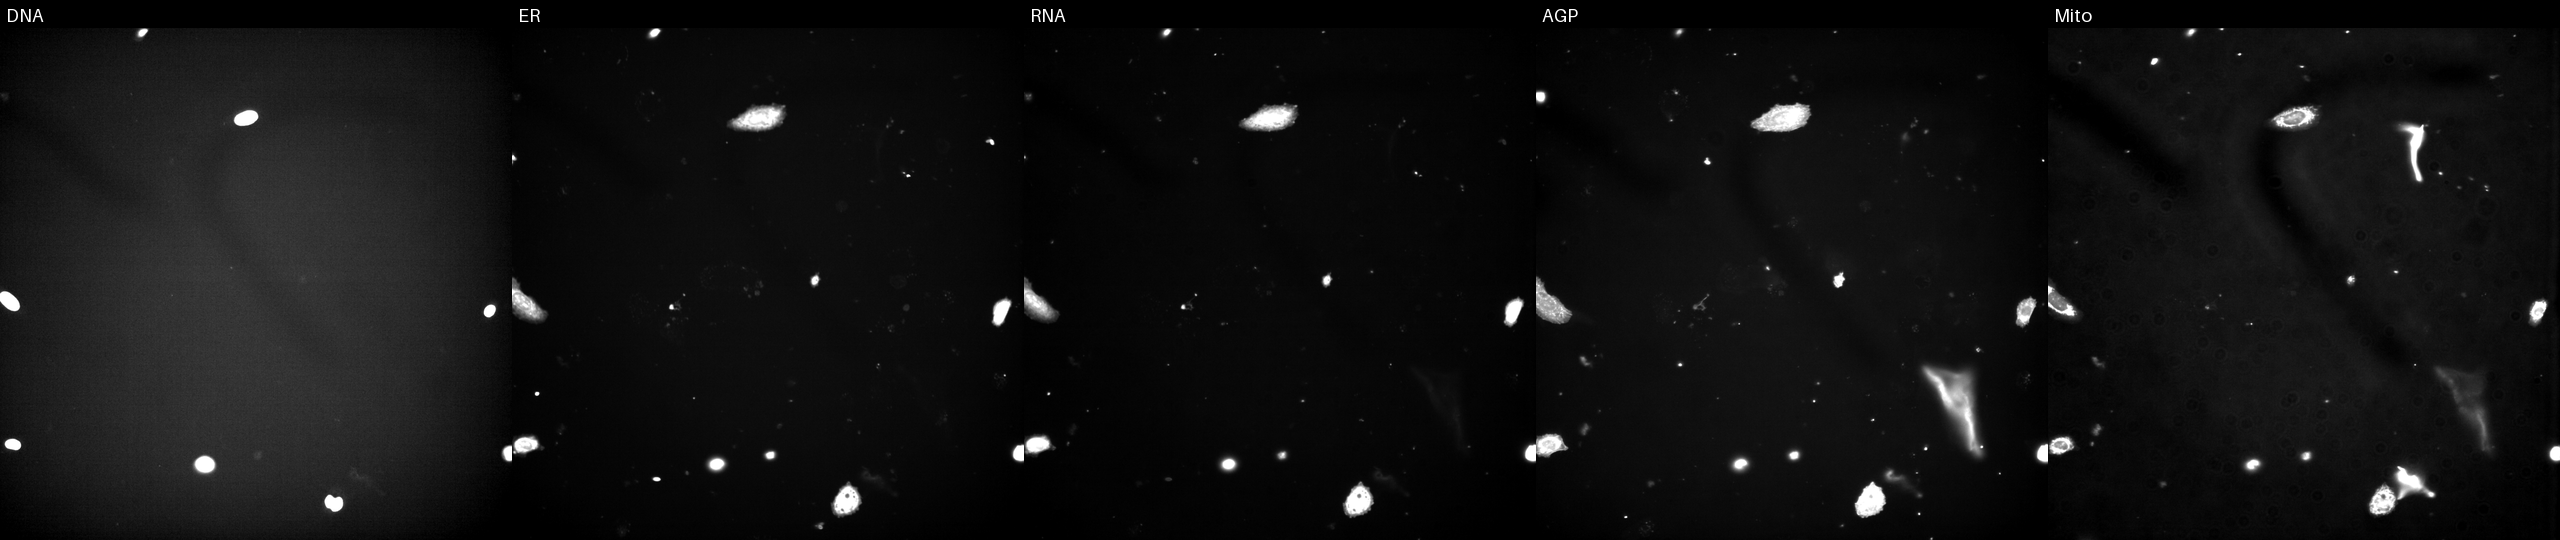
Five-channel Cell Painting image of U2OS cells treated with a small-molecule compound (InChIKey CWHUFRVAEUJCEF-UHFFFAOYSA-N) (JUMP id JCP2022_013856). The five panels, left to right, show DNA, ER, RNA, AGP, and Mito. Source 3, plate JCPQC053, well G14.